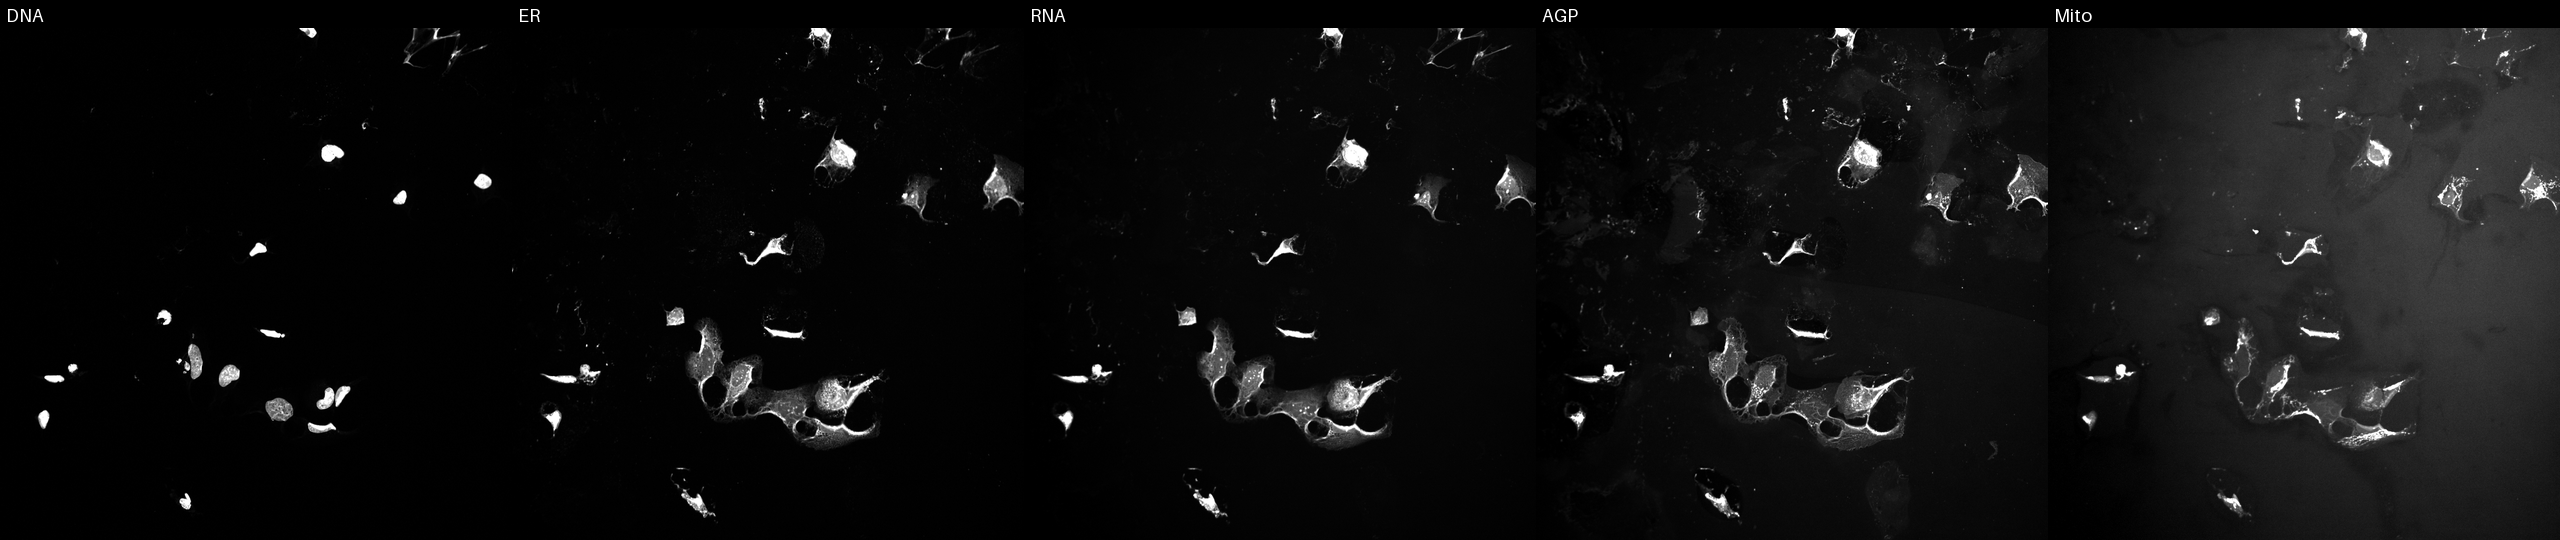
U2OS cells, Cell Painting assay, treated with a small-molecule compound (InChIKey WSMQUUGTQYPVPD-UHFFFAOYSA-N). Channels (left→right): Hoechst 33342, concanavalin A, SYTO 14, phalloidin and WGA, MitoTracker. Each panel is percentile-stretched 16-bit fluorescence.